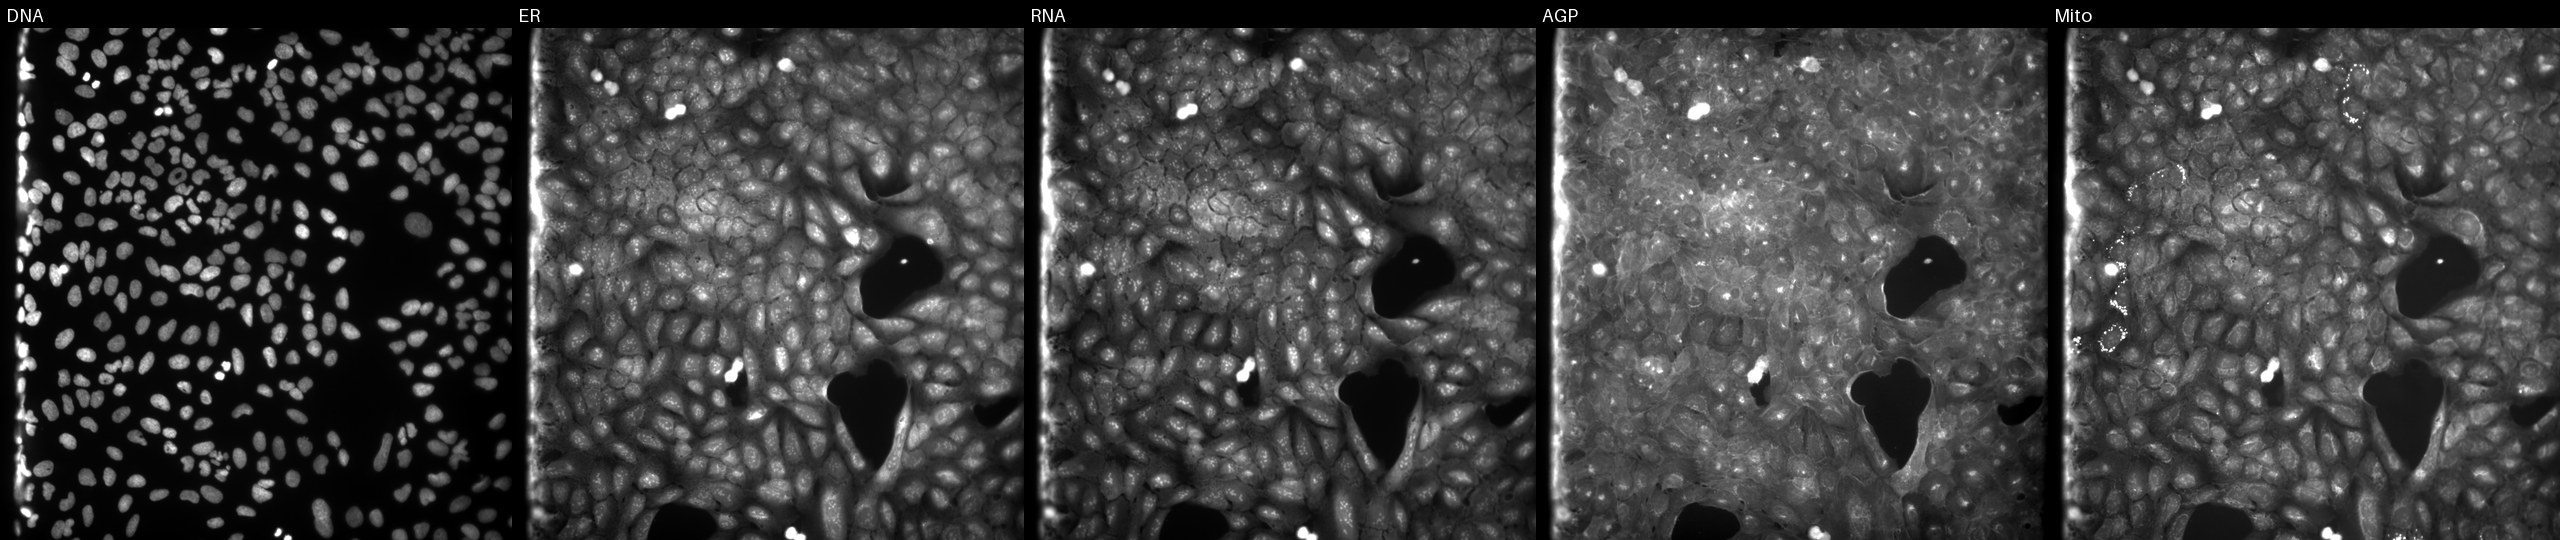
U2OS cells, Cell Painting assay, perturbed with a small-molecule compound (InChIKey CDJKPYLEBBSTGR-UHFFFAOYSA-N). The five panels, left to right, show DNA, ER, RNA, AGP, and Mito. Each panel is percentile-stretched 16-bit fluorescence.